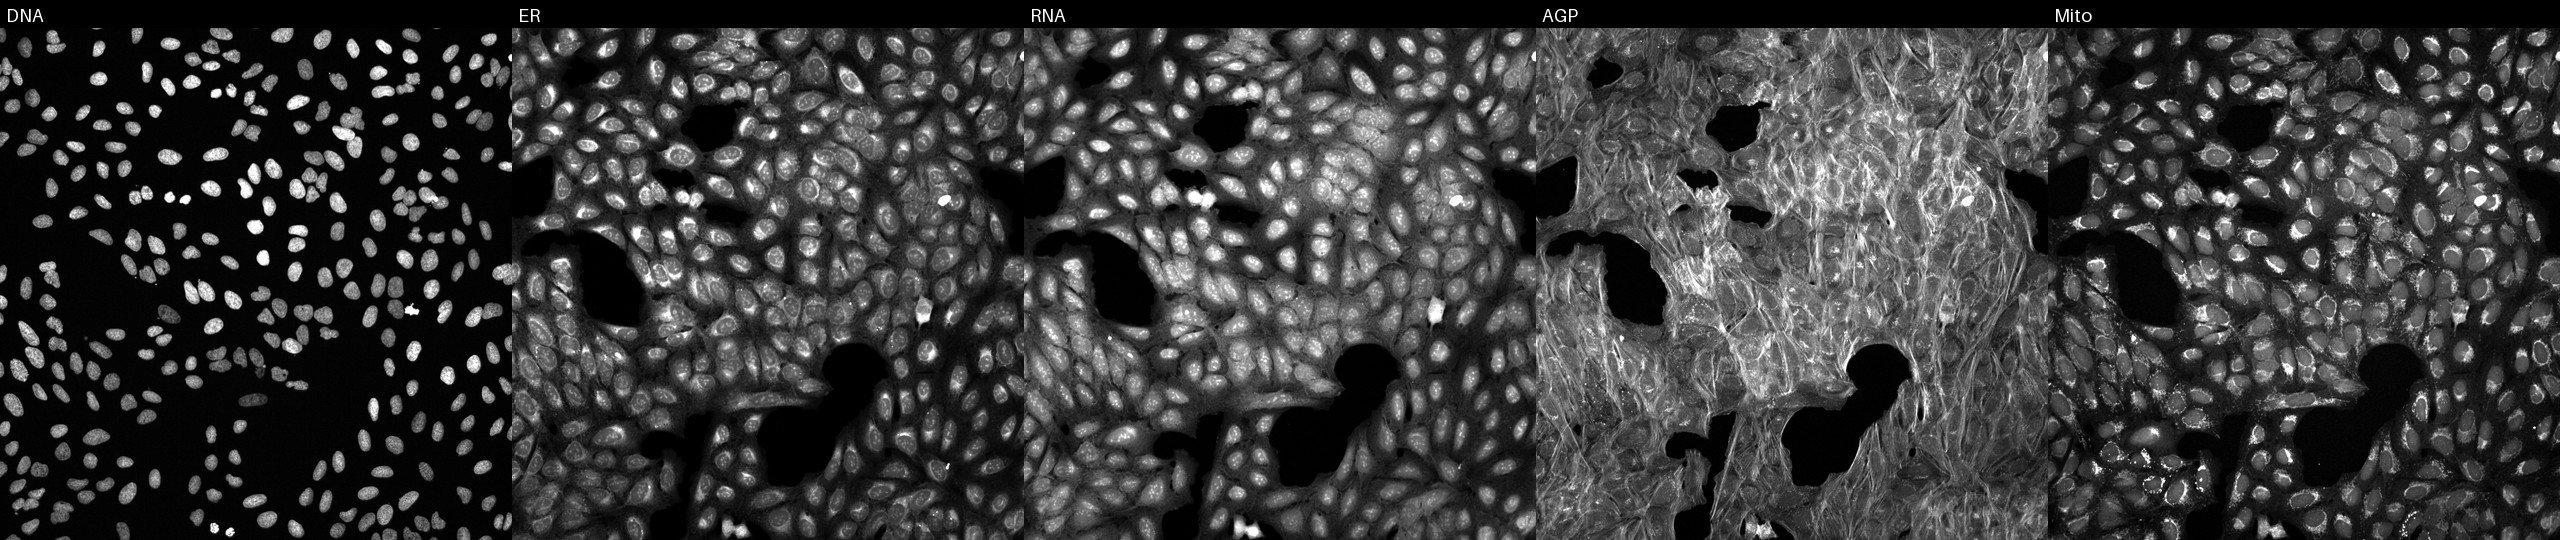
U2OS cells, Cell Painting assay, treated with a small-molecule compound. From left to right: DNA, ER, RNA, AGP, and Mito. Each panel is percentile-stretched 16-bit fluorescence.